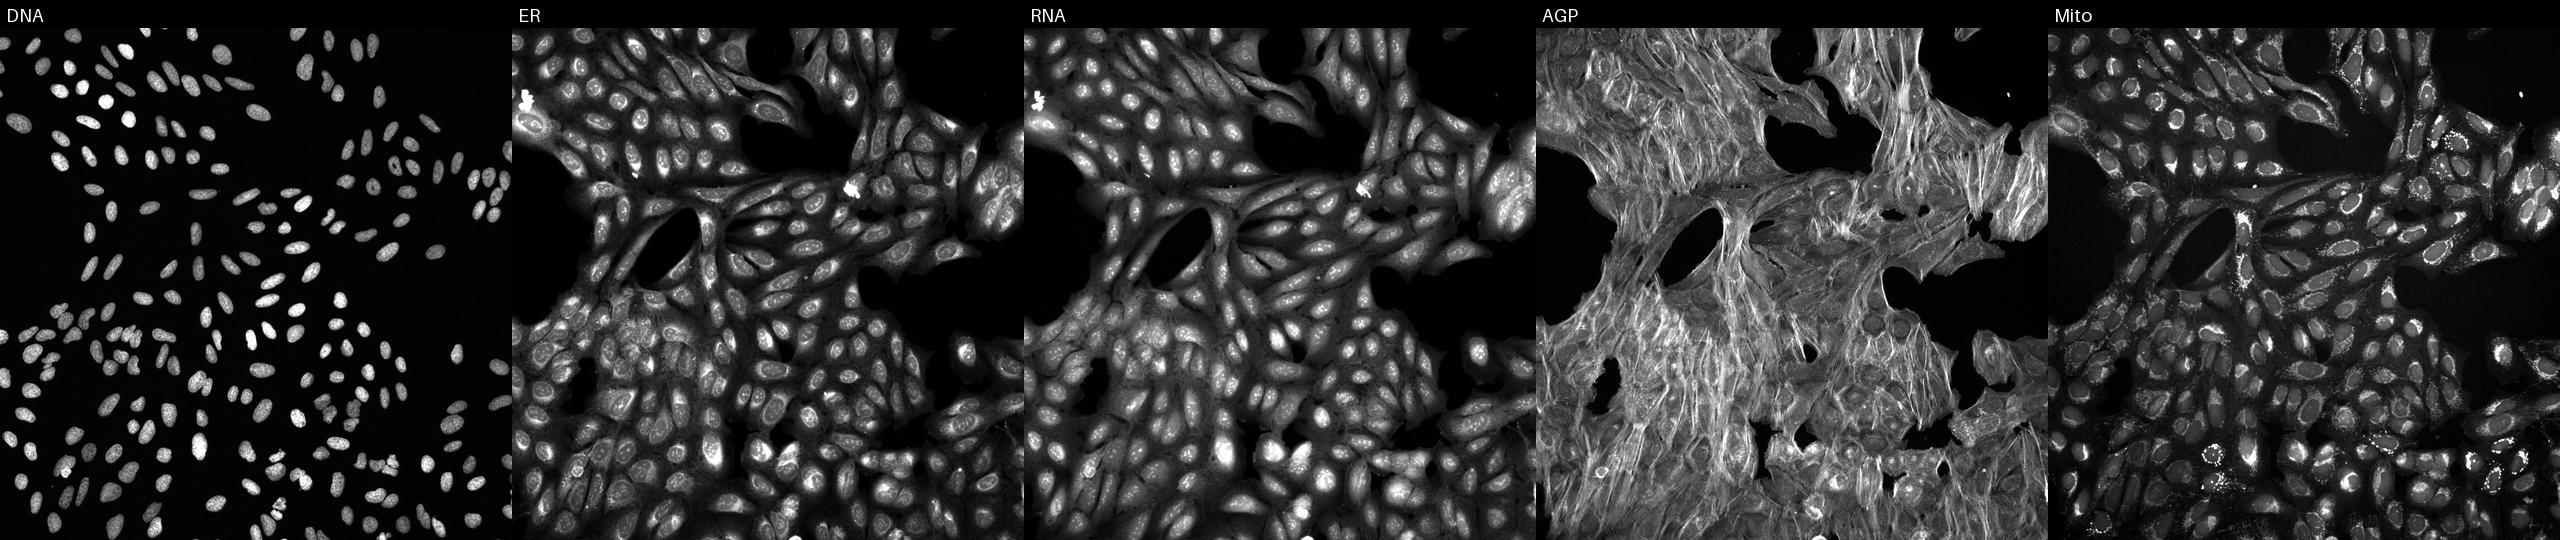
The five panels, left to right, show DNA (nuclei); ER (endoplasmic reticulum); RNA (nucleoli and cytoplasmic RNA); AGP (actin cytoskeleton, Golgi, and plasma membrane); Mito (mitochondria). U2OS osteosarcoma cells perturbed with a small-molecule compound [SMILES: COc1ccc(S(=O)(=O)Nc2c(C)cc(C)cc2C)cc1] (JUMP id JCP2022_022359). Cell Painting assay, JUMP-CP dataset. Source 6, plate 110000293093, well I04.